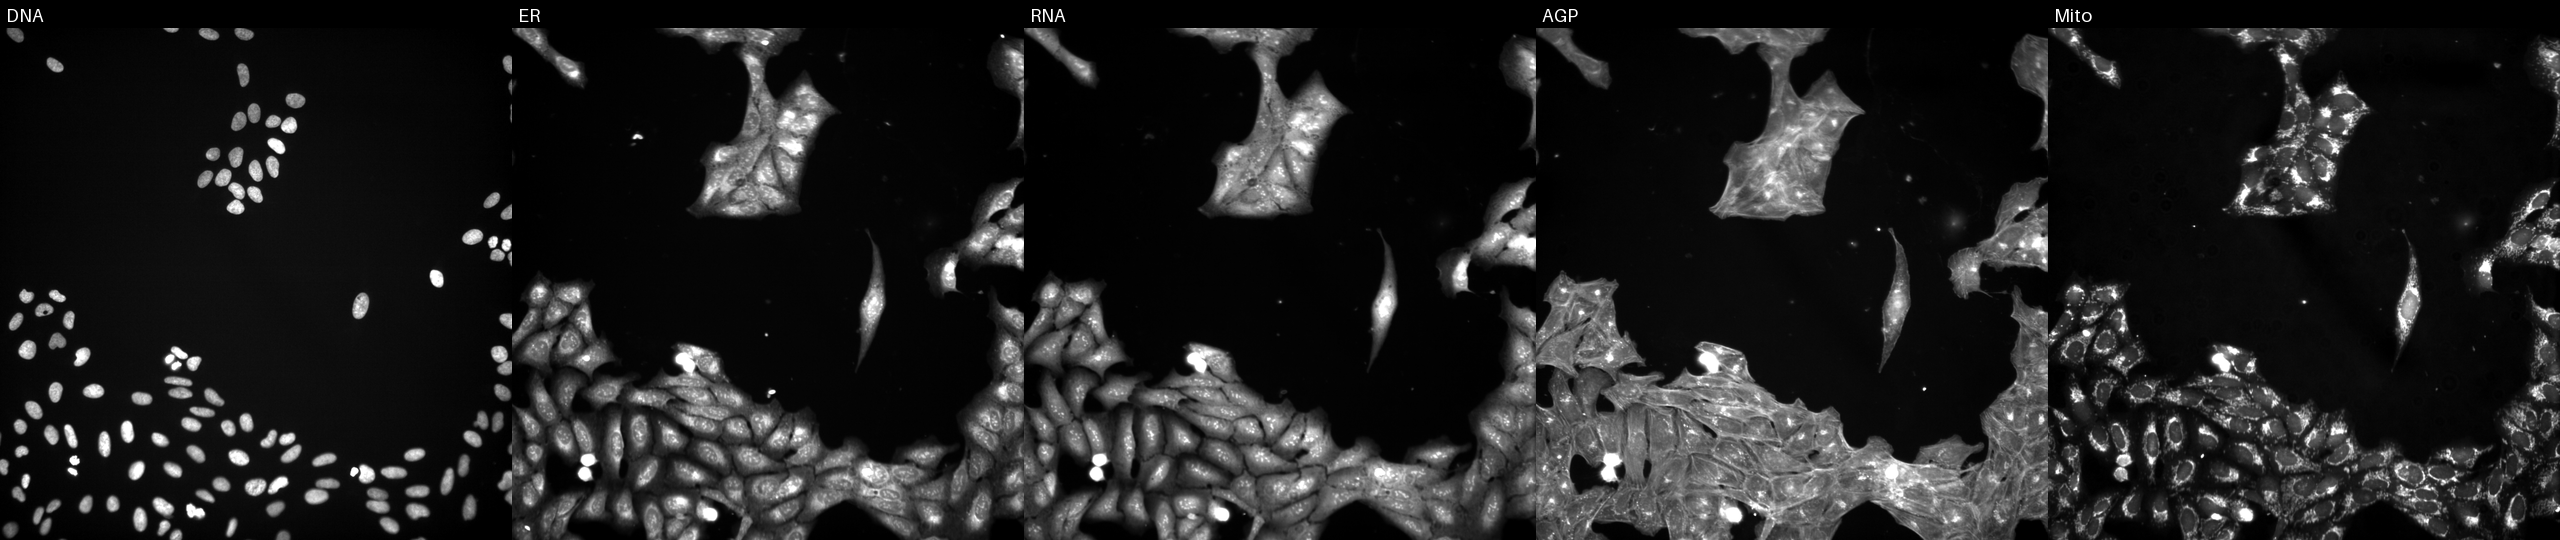
Five-channel Cell Painting image of U2OS cells exposed to a small-molecule compound (InChIKey CEUORZQYGODEFX-UHFFFAOYSA-N) (JUMP id JCP2022_010654). Panels show, left to right, DNA (nuclei); ER (endoplasmic reticulum); RNA (nucleoli and cytoplasmic RNA); AGP (actin cytoskeleton, Golgi, and plasma membrane); Mito (mitochondria).